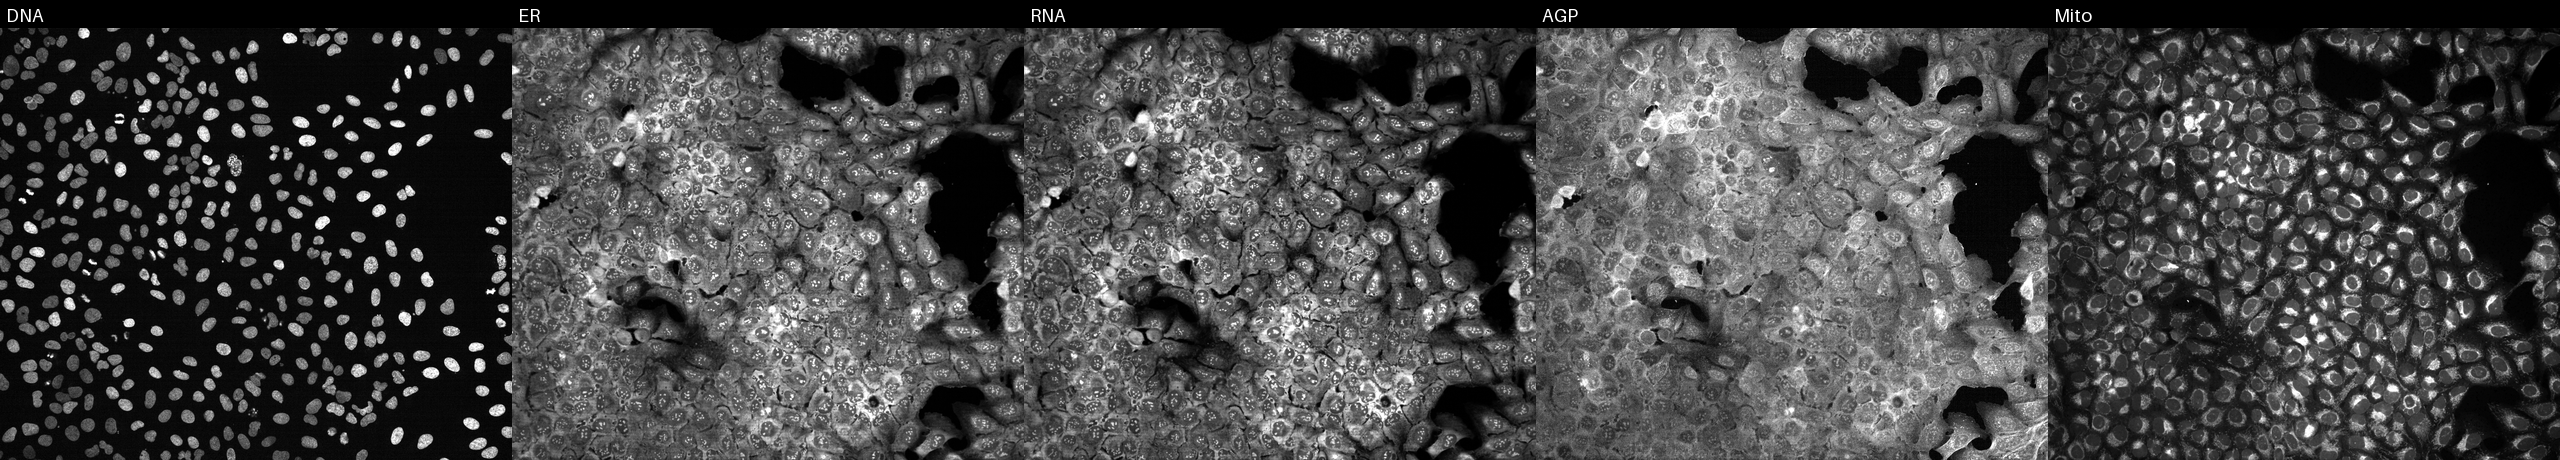
This image strip shows the five Cell Painting channels for a single field of U2OS cells with A4GNT knocked out by CRISPR. Channels (left→right): DNA (nuclei); ER (endoplasmic reticulum); RNA (nucleoli and cytoplasmic RNA); AGP (actin cytoskeleton, Golgi, and plasma membrane); Mito (mitochondria).